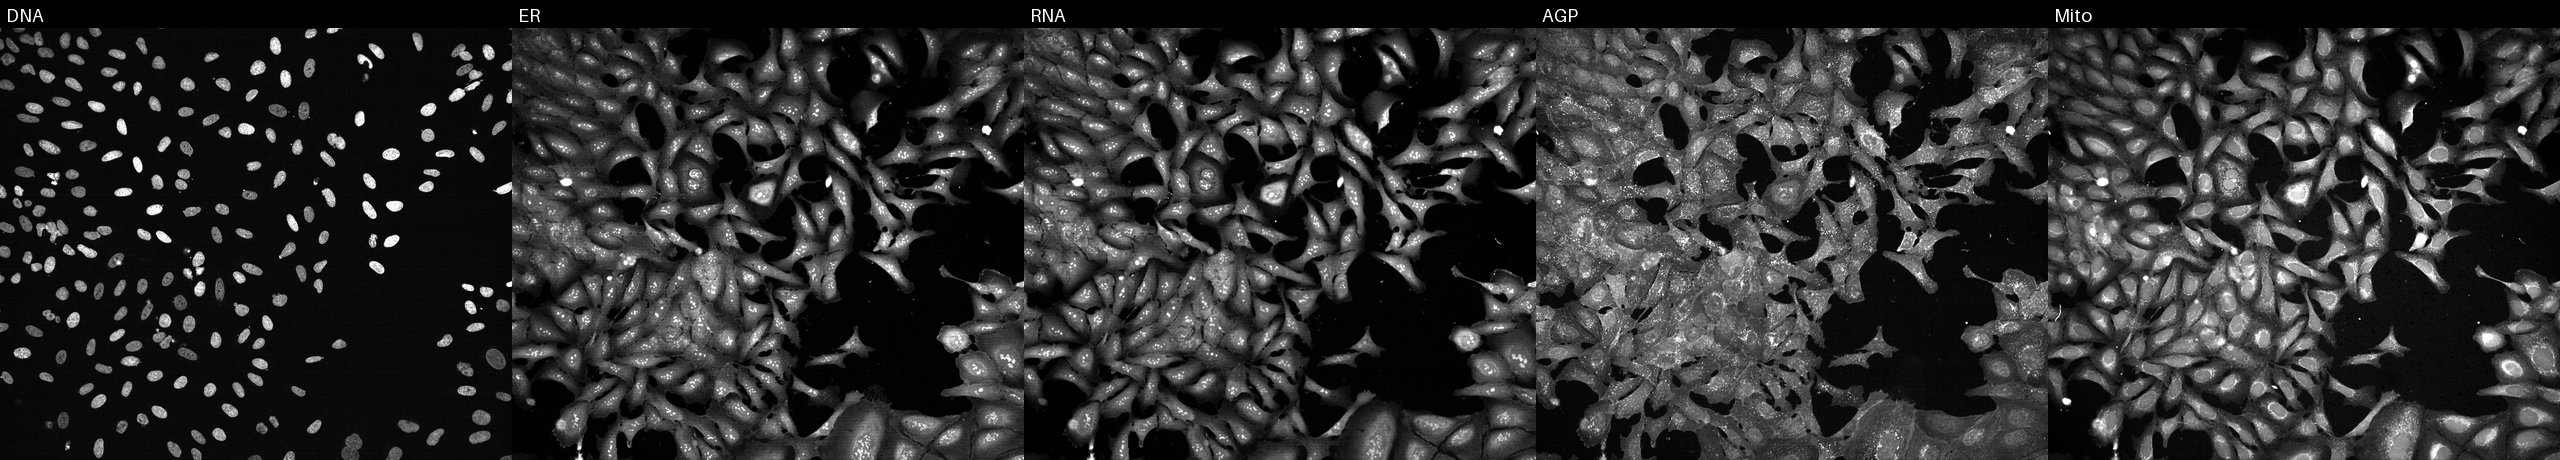
This image strip shows the five Cell Painting channels for a single field of U2OS cells CRISPR-edited to disrupt CROT (JUMP id JCP2022_801513). Panels show, left to right, Hoechst 33342, concanavalin A, SYTO 14, phalloidin and WGA, MitoTracker. Source 13, plate CP-CC9-R1-01, well H11.